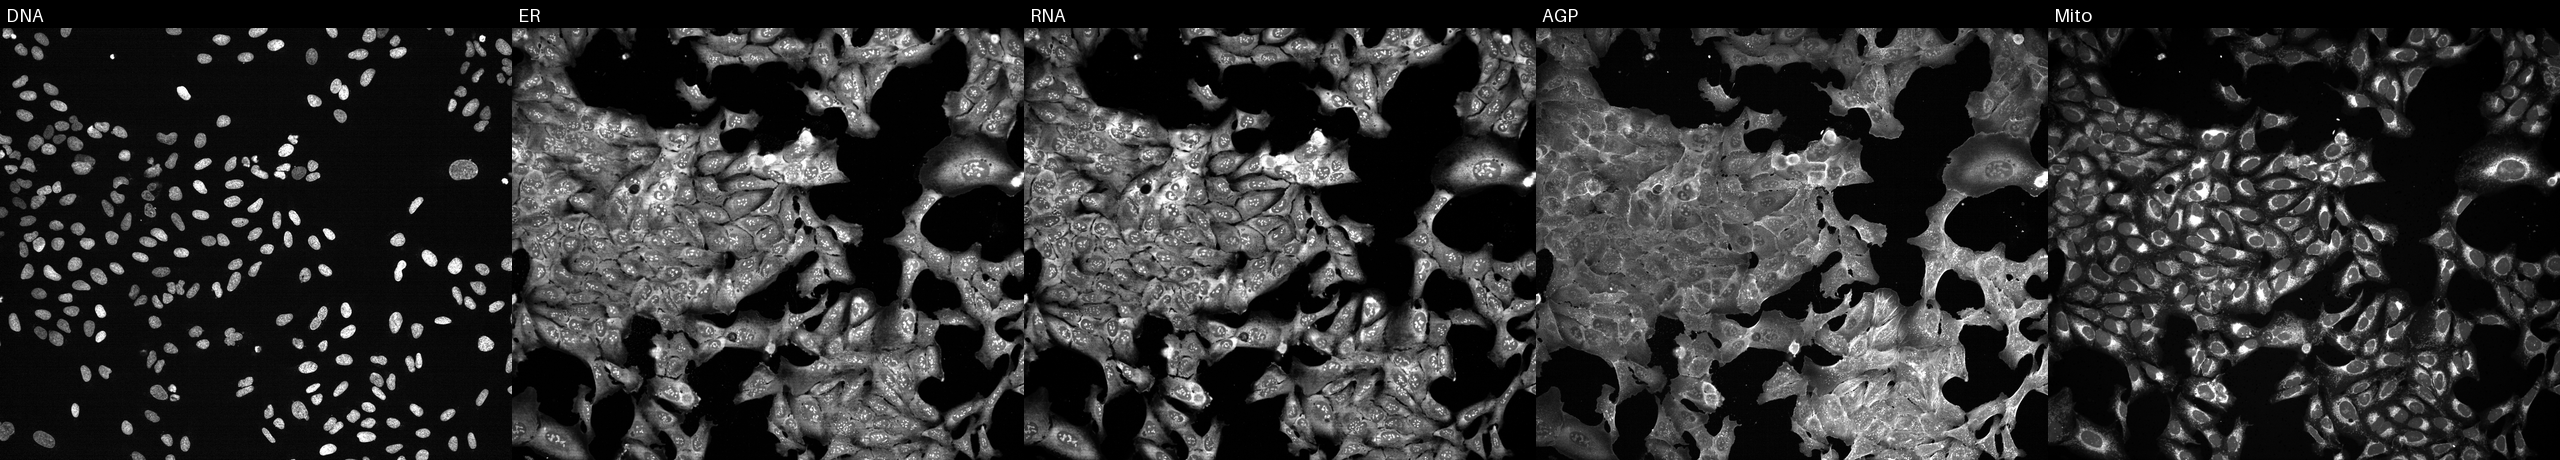
Five-channel Cell Painting image of U2OS cells CRISPR-edited to disrupt NCLN (JUMP id JCP2022_804450). Channels (left→right): Hoechst 33342, concanavalin A, SYTO 14, phalloidin and WGA, MitoTracker. Source 13, plate CP-CC9-R6-19, well C07.